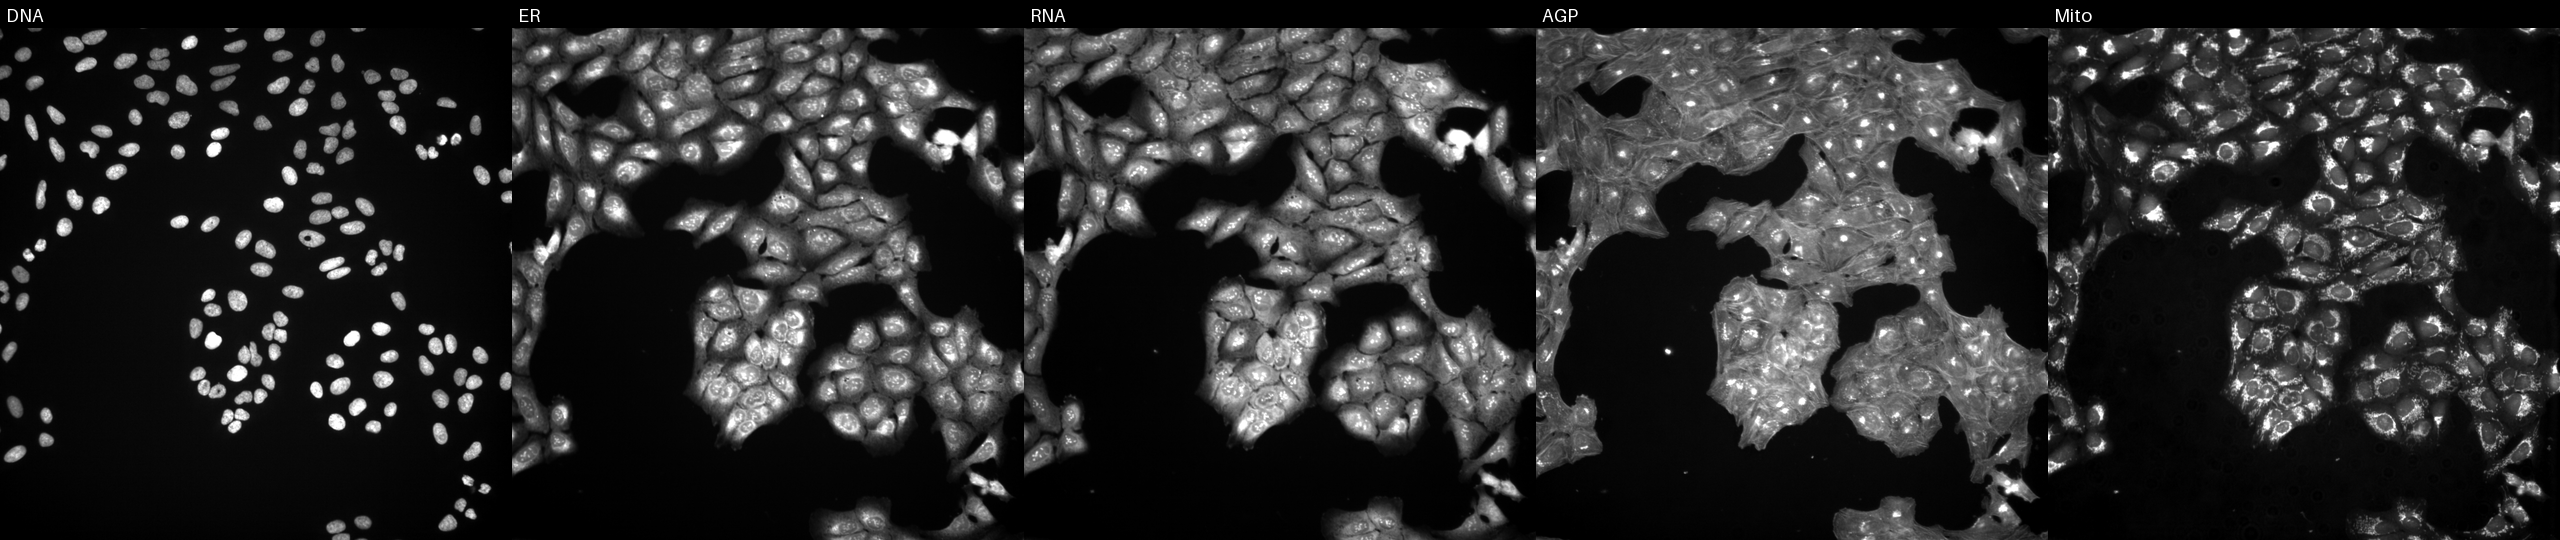
High-content fluorescence microscopy (Cell Painting). Cell line: U2OS. Perturbation: exposed to DMSO alone as a negative control (JUMP id JCP2022_033924). Panels show, left to right, Hoechst 33342, concanavalin A, SYTO 14, phalloidin and WGA, MitoTracker. Source 3, plate JCPQC052, well D22.